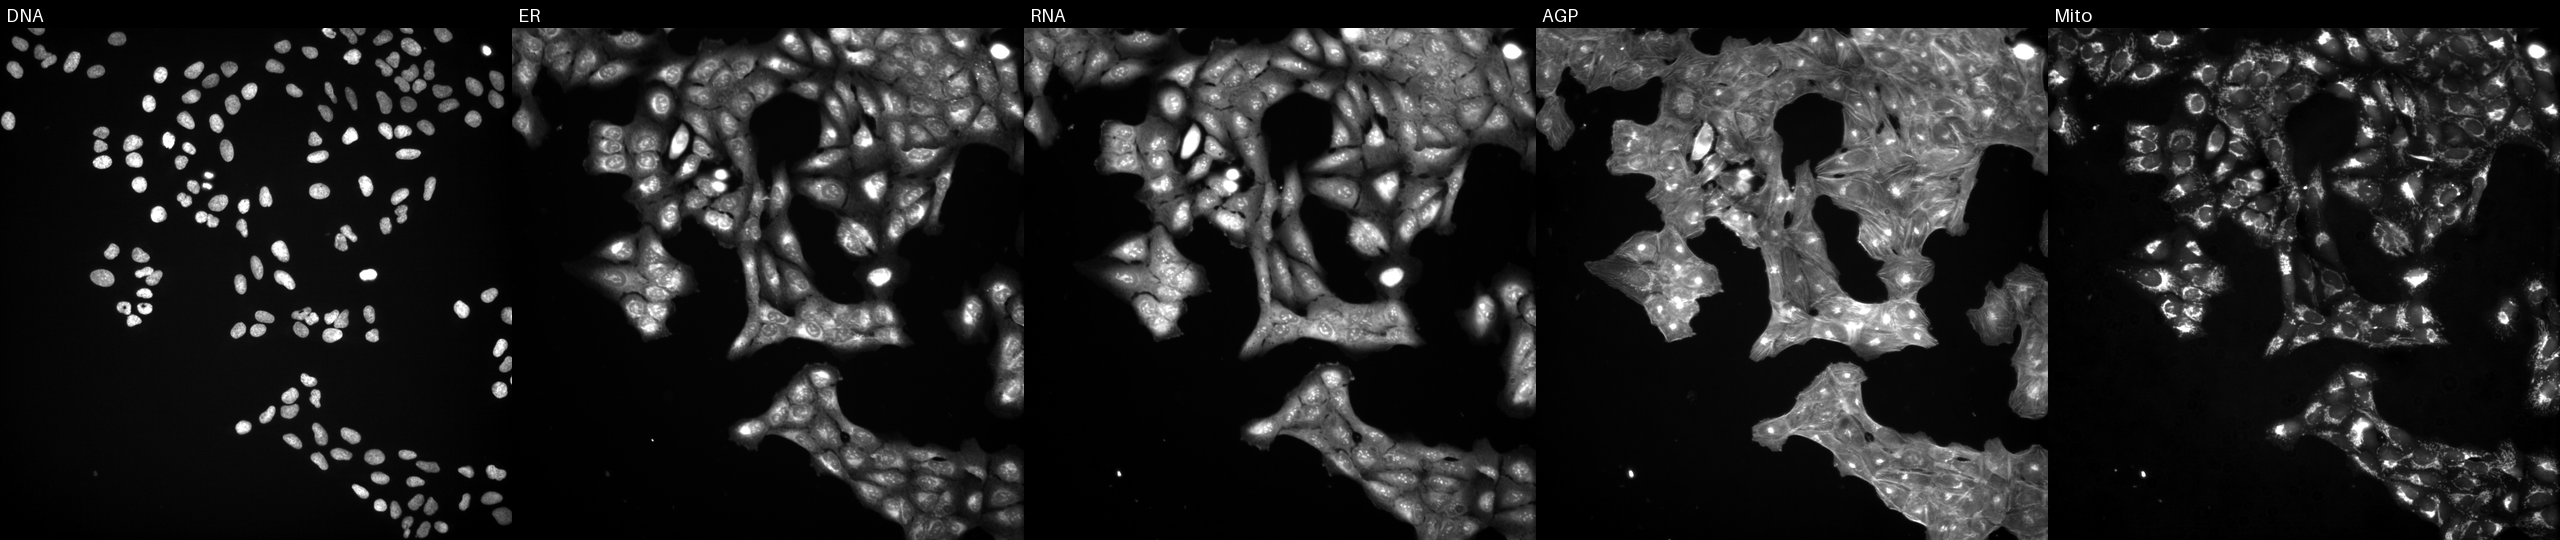
JUMP Cell Painting — TARGET2 plate. U2OS cells perturbed with a small-molecule compound (InChIKey KAQKFAOMNZTLHT-UHFFFAOYSA-N) [SMILES: CCCCCC(O)C=CC1C(O)CC2OC(=CCCCC(=O)O)CC21]. Channels (left→right): DNA (nuclei); ER (endoplasmic reticulum); RNA (nucleoli and cytoplasmic RNA); AGP (actin cytoskeleton, Golgi, and plasma membrane); Mito (mitochondria). Source 3, plate JCPQC053, well L21.